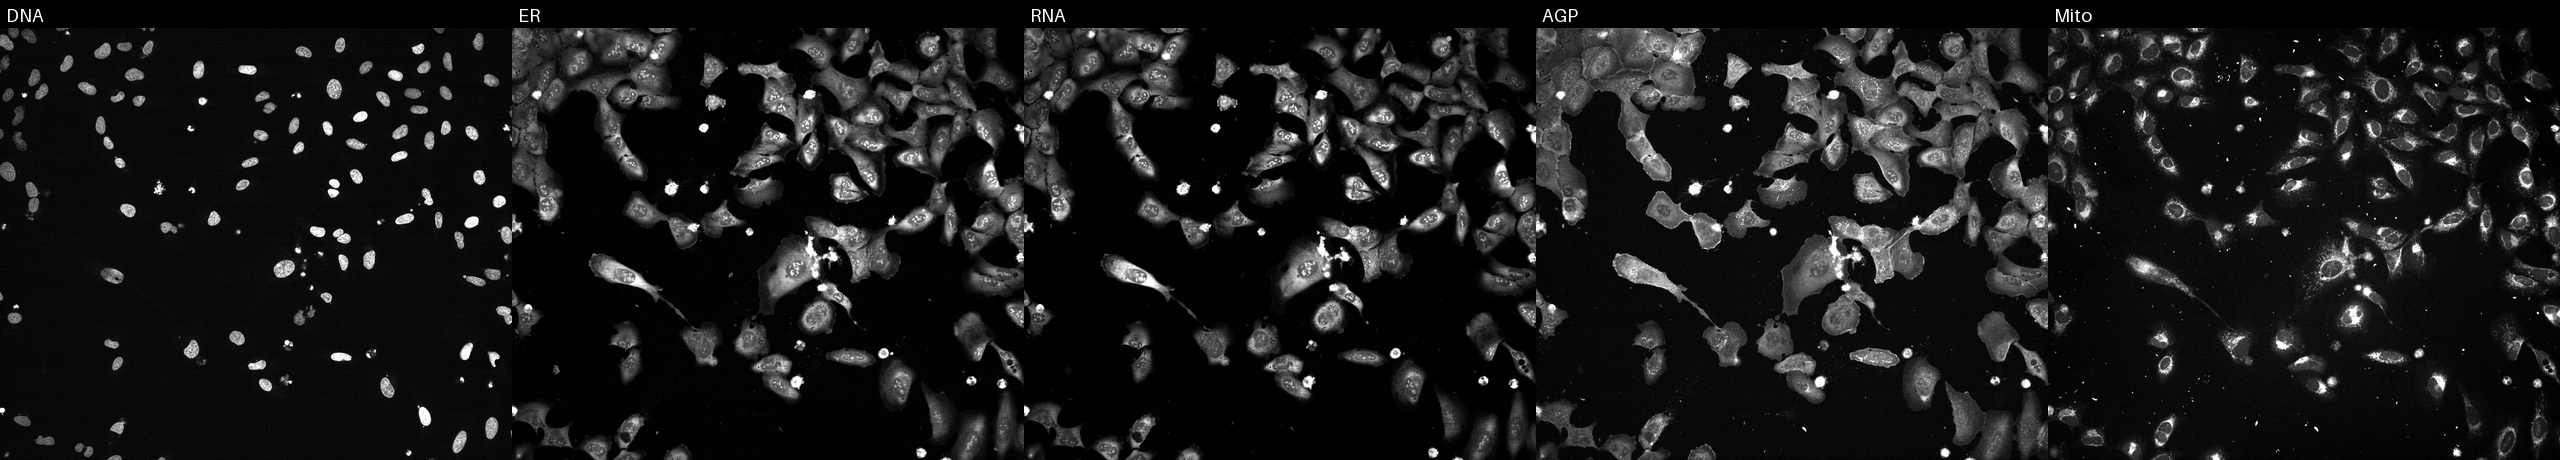
JUMP Cell Painting — CRISPR plate. U2OS cells CRISPR-edited to disrupt POLR2G (JUMP id JCP2022_805348). The five panels, left to right, show Hoechst 33342, concanavalin A, SYTO 14, phalloidin and WGA, MitoTracker.